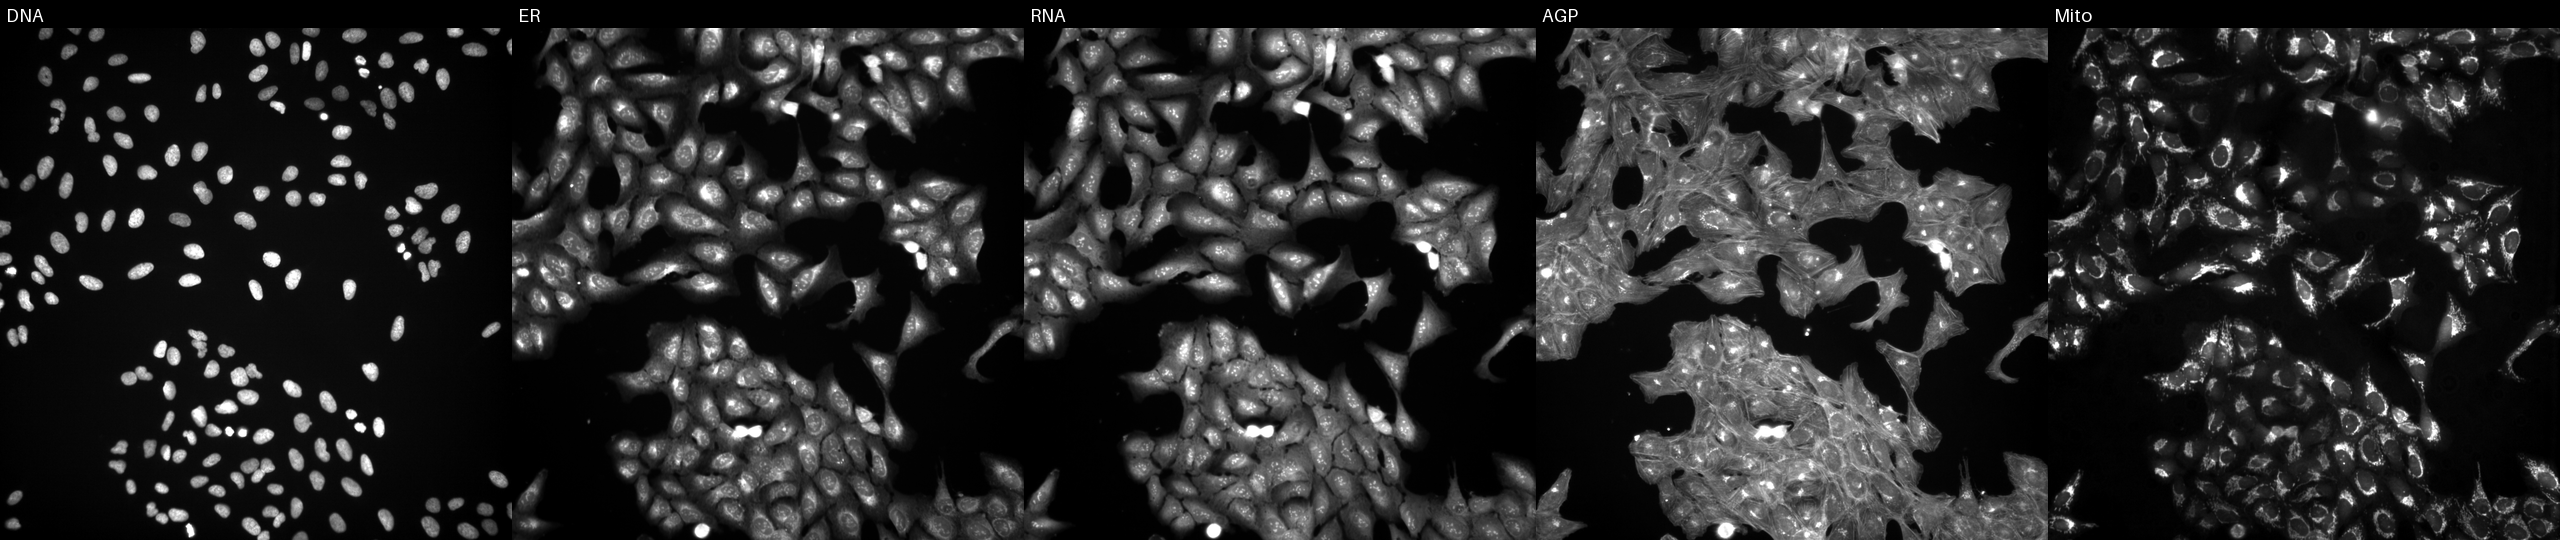
Panels show, left to right, DNA, ER, RNA, AGP, and Mito. U2OS osteosarcoma cells exposed to a small-molecule compound. Cell Painting assay, JUMP-CP dataset. Source 3, plate JCPQC053, well K18.